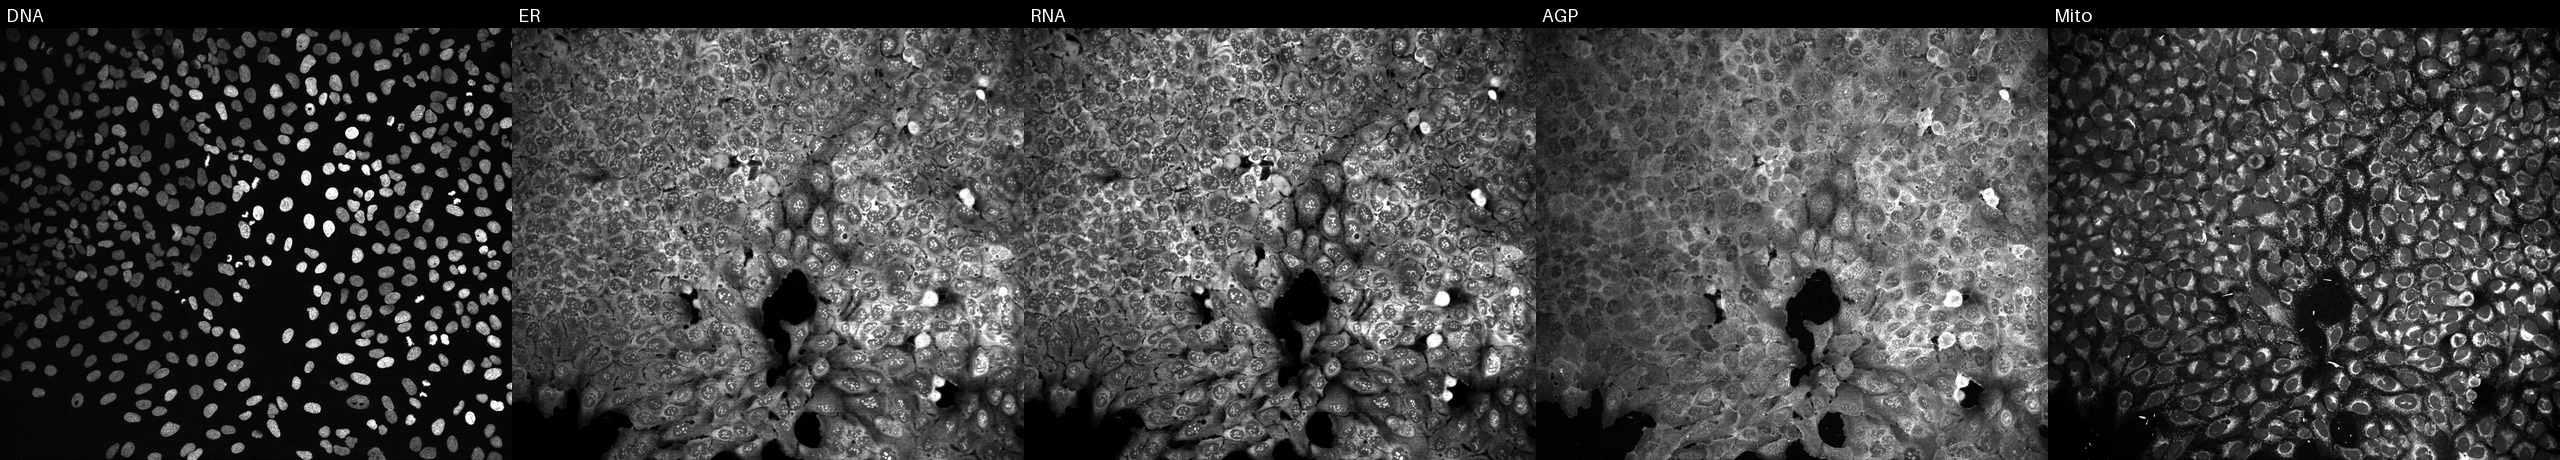
This image strip shows the five Cell Painting channels for a single field of U2OS cells exposed to the positive-control compound quinidine. Panels show, left to right, DNA, ER, RNA, AGP, and Mito. Source 13, plate CP-CC9-R3-01, well O01.